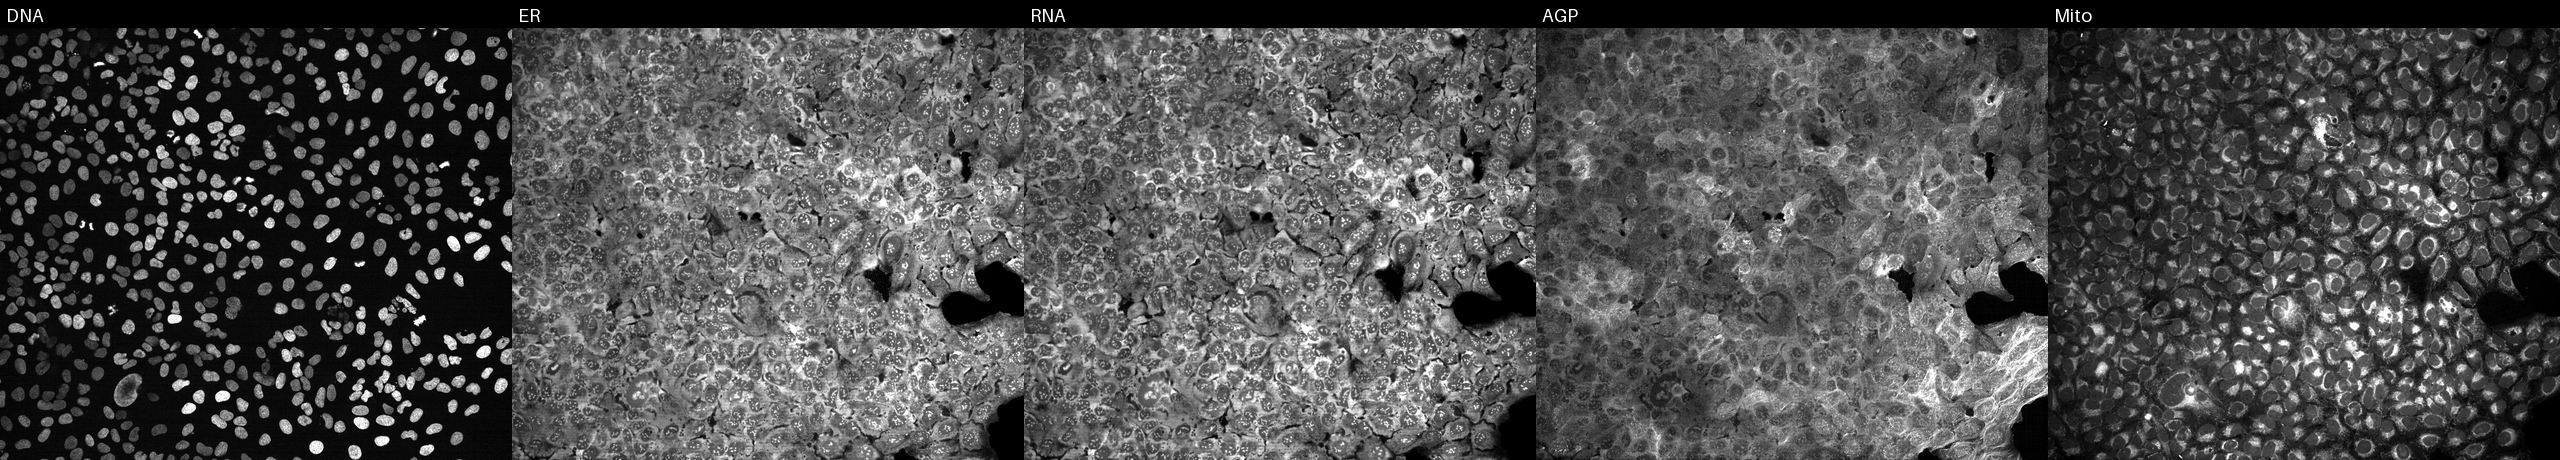
JUMP Cell Painting — CRISPR plate. U2OS cells exposed to the positive-control compound quinidine (JUMP id JCP2022_050797). Panels show, left to right, DNA (nuclei); ER (endoplasmic reticulum); RNA (nucleoli and cytoplasmic RNA); AGP (actin cytoskeleton, Golgi, and plasma membrane); Mito (mitochondria).